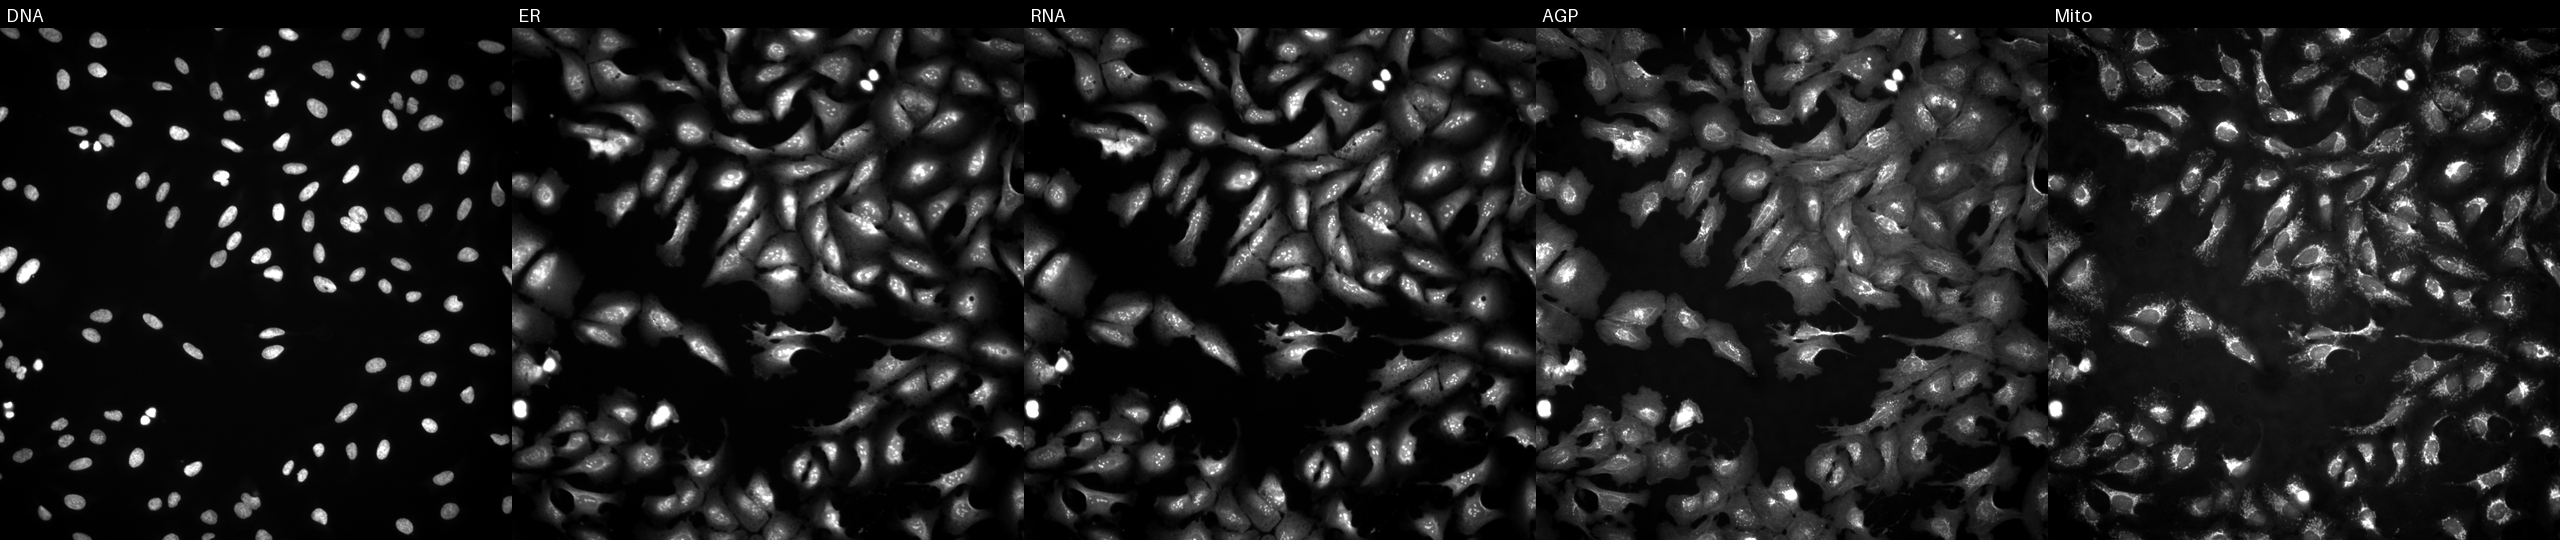
The five panels, left to right, show DNA, ER, RNA, AGP, and Mito. U2OS osteosarcoma cells with DNAJC24 overexpressed (ORF) (JUMP id JCP2022_913405). Cell Painting assay, JUMP-CP dataset. Source 4, plate BR00124787, well K04.